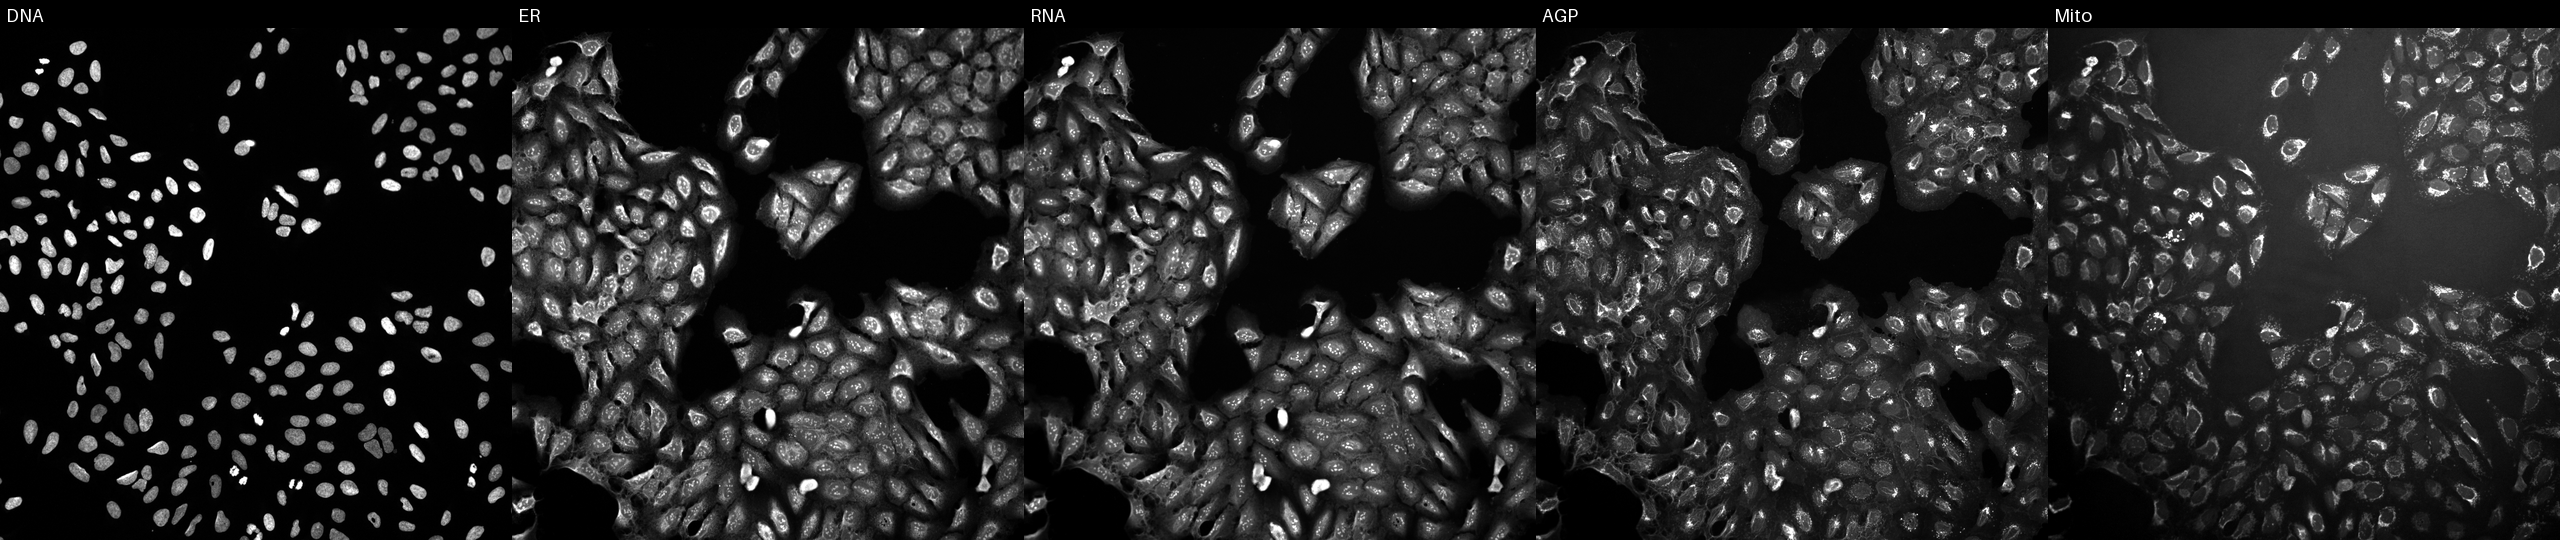
JUMP Cell Painting — TARGET2 plate. U2OS cells exposed to a small-molecule compound (InChIKey DXZRBHUCOHBAHP-UHFFFAOYSA-N). Panels show, left to right, Hoechst 33342, concanavalin A, SYTO 14, phalloidin and WGA, MitoTracker.